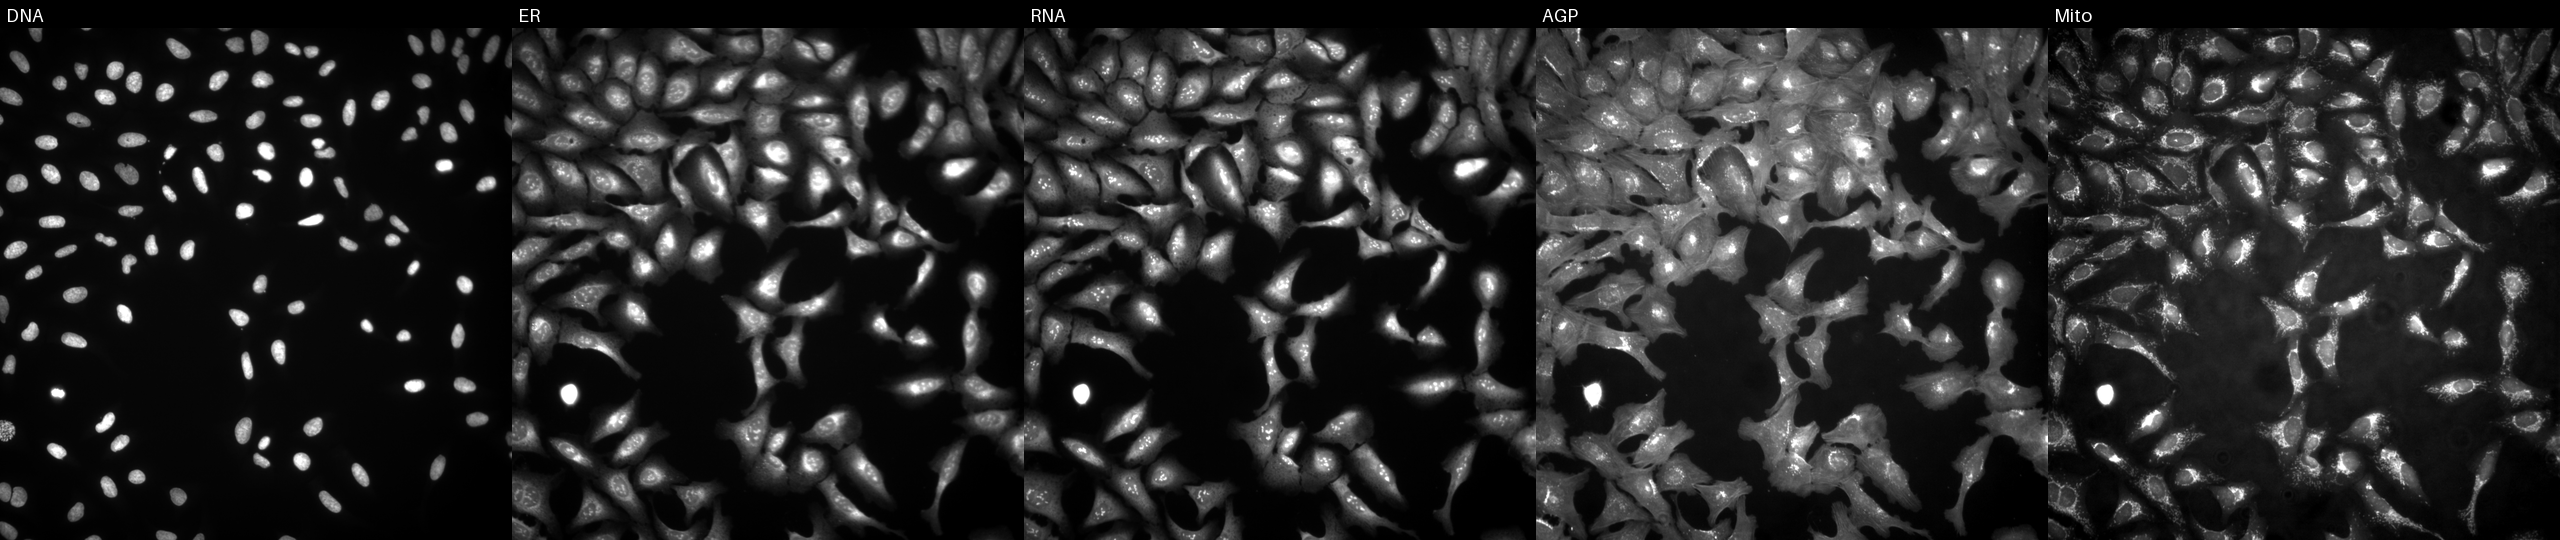
The five panels, left to right, show DNA (nuclei); ER (endoplasmic reticulum); RNA (nucleoli and cytoplasmic RNA); AGP (actin cytoskeleton, Golgi, and plasma membrane); Mito (mitochondria). U2OS osteosarcoma cells overexpressing TRNT1 via ORF transduction (JUMP id JCP2022_911139). Cell Painting assay, JUMP-CP dataset.